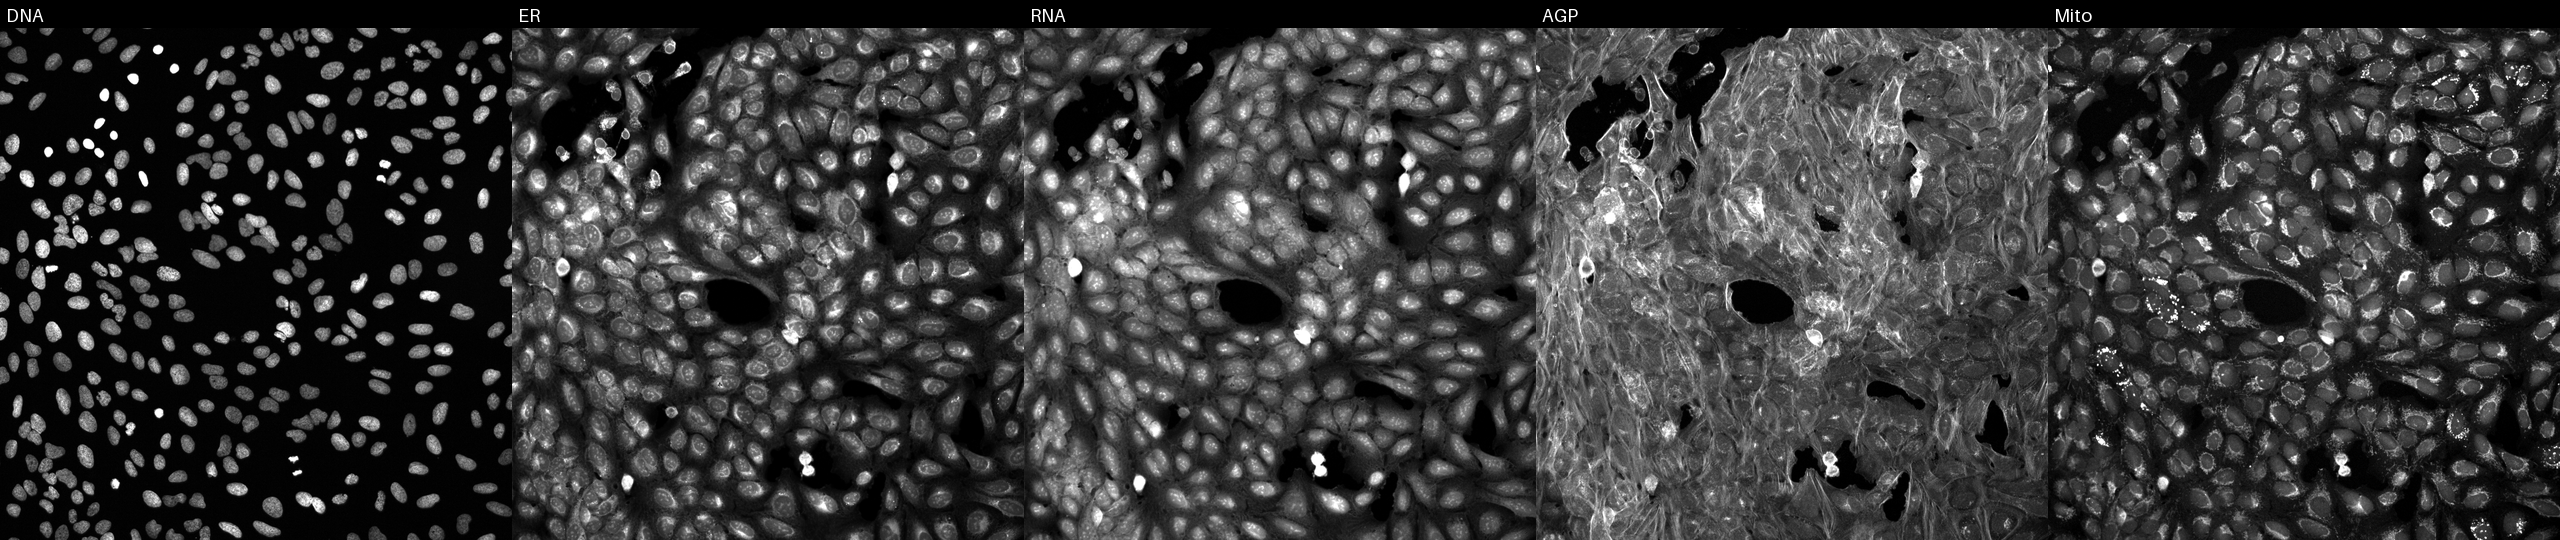
This image strip shows the five Cell Painting channels for a single field of U2OS cells perturbed with a small-molecule compound (InChIKey ZRALSGWEFCBTJO-UHFFFAOYSA-N). The five panels, left to right, show DNA (nuclei); ER (endoplasmic reticulum); RNA (nucleoli and cytoplasmic RNA); AGP (actin cytoskeleton, Golgi, and plasma membrane); Mito (mitochondria). Source 6, plate 110000294901, well I05.